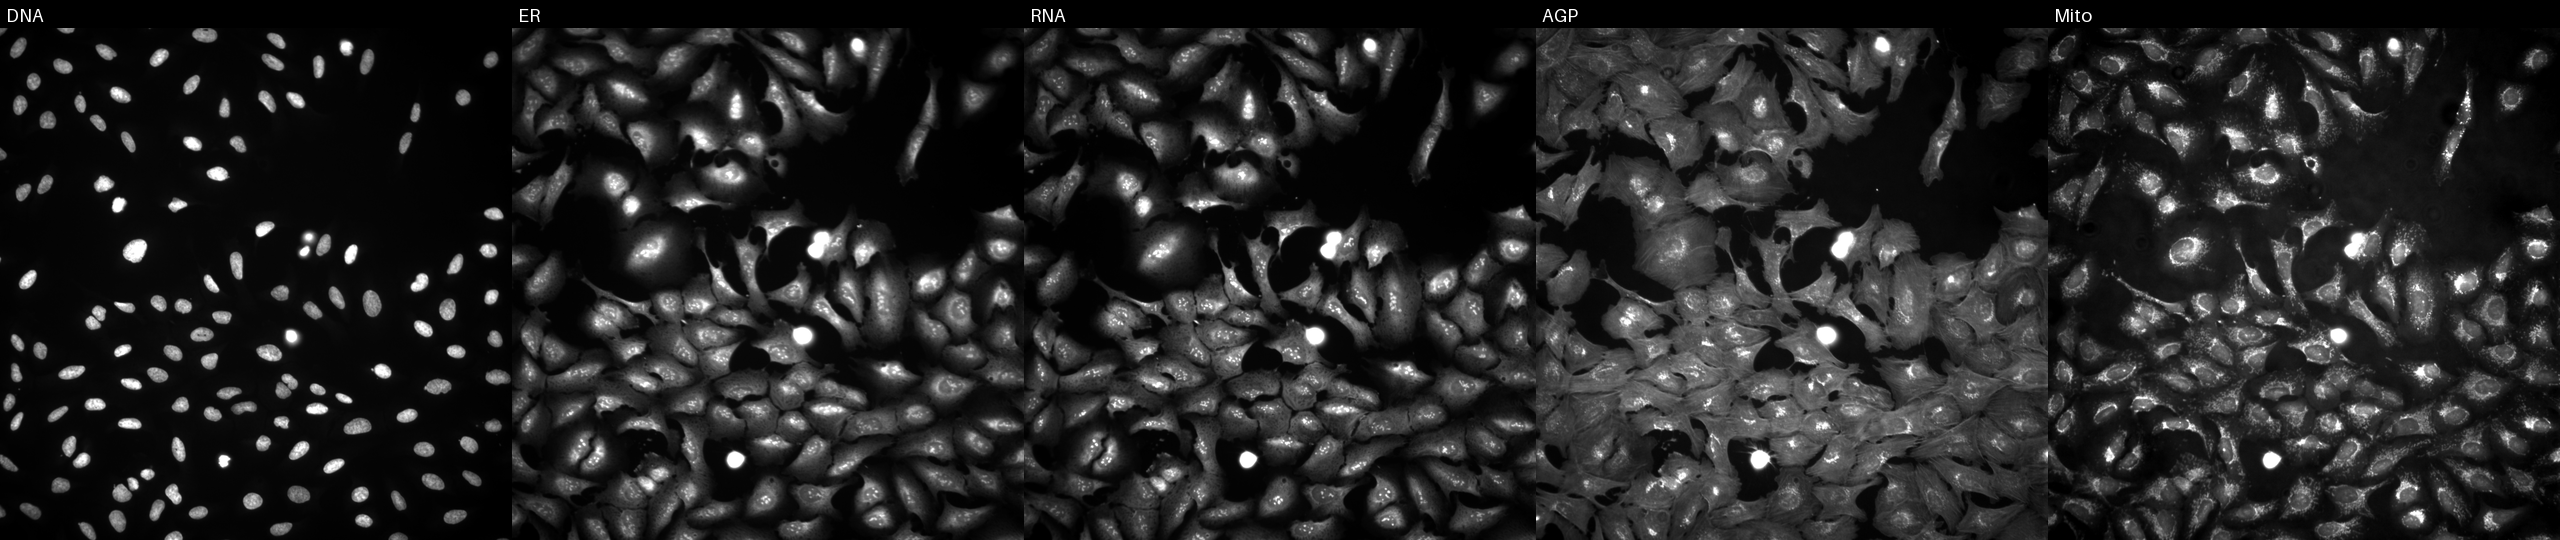
Five-channel Cell Painting image of U2OS cells transduced with ORF construct ccsbBroad304_13790 (gene symbol not annotated) (JUMP id JCP2022_912856). From left to right: Hoechst 33342, concanavalin A, SYTO 14, phalloidin and WGA, MitoTracker.